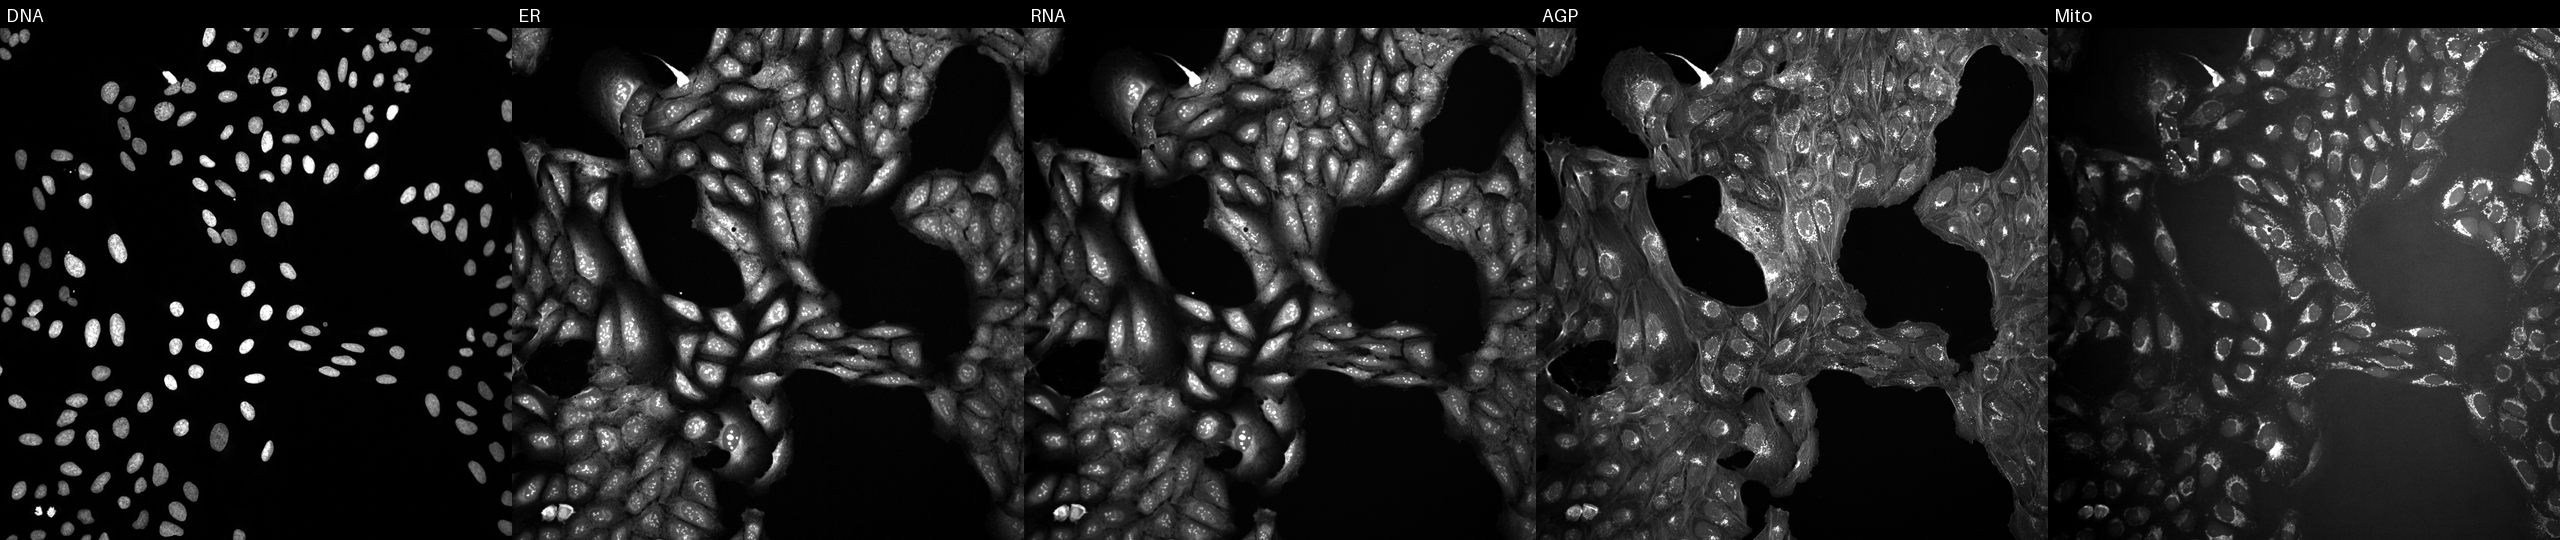
JUMP Cell Painting — COMPOUND plate. U2OS cells exposed to DMSO alone as a negative control (JUMP id JCP2022_033924). The five panels, left to right, show DNA, ER, RNA, AGP, and Mito. Source 10, plate Dest210531-152149, well H23.